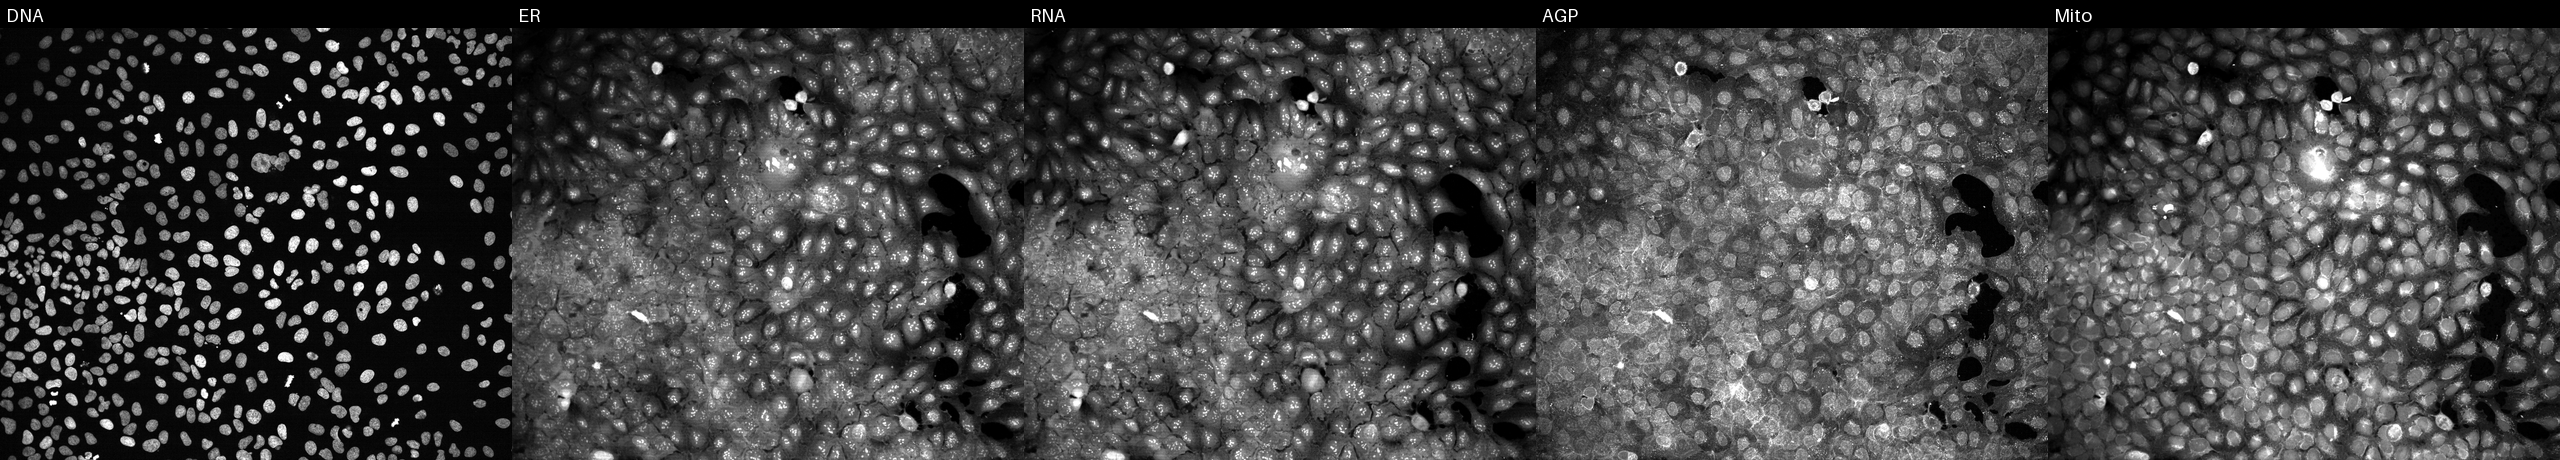
Five-channel Cell Painting image of U2OS cells with no CRISPR guide (negative control) (JUMP id JCP2022_800001). The five panels, left to right, show DNA, ER, RNA, AGP, and Mito. Source 13, plate CP-CC9-R1-02, well P23.